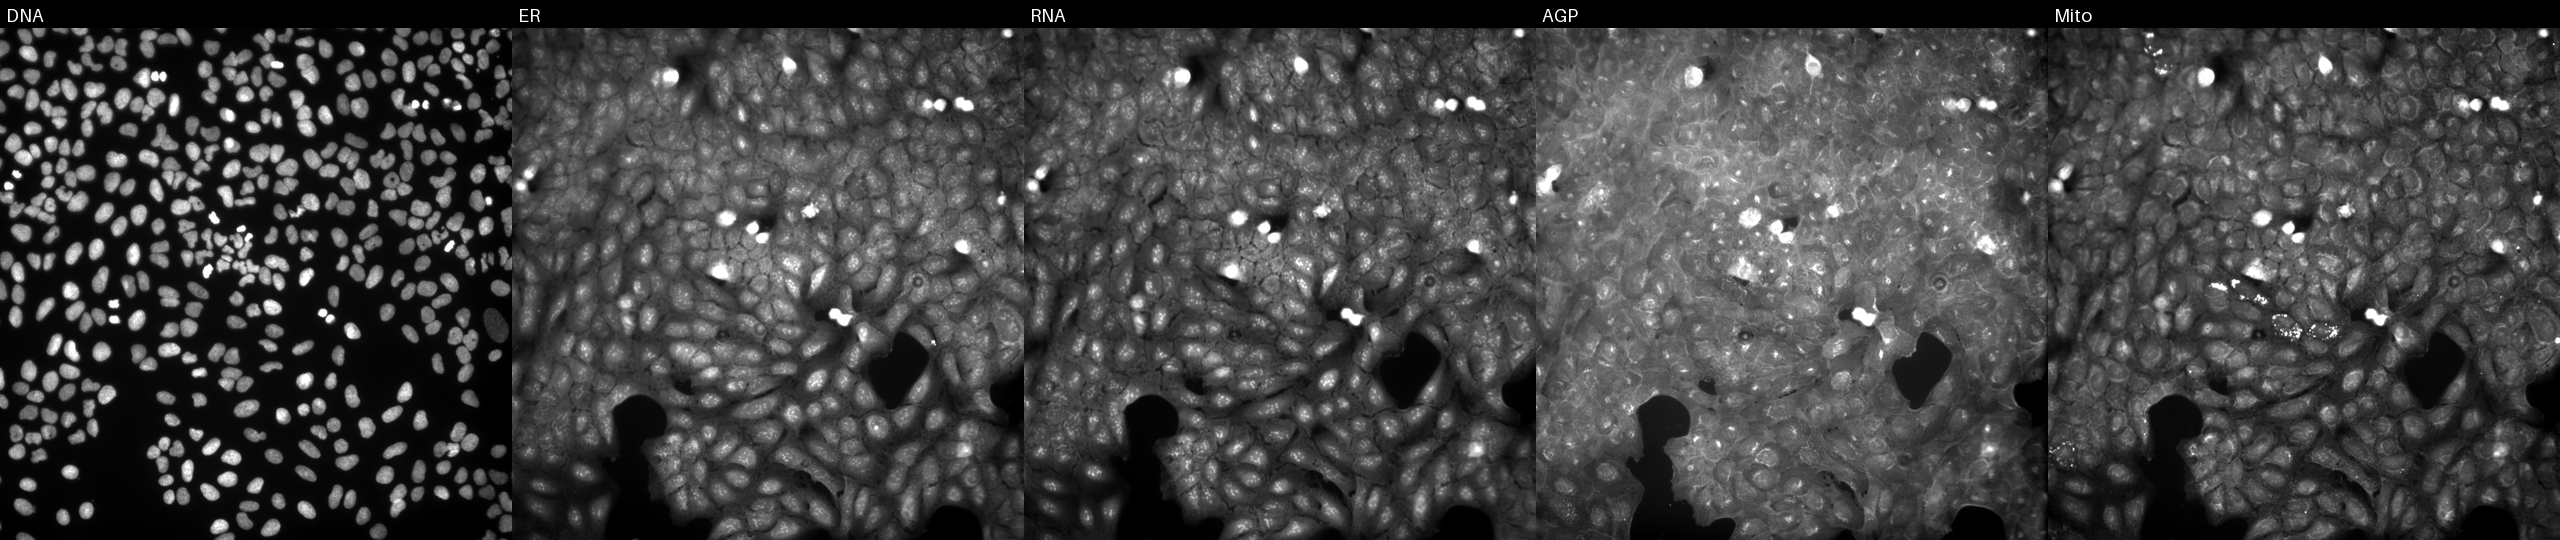
JUMP Cell Painting — COMPOUND plate. U2OS cells perturbed with a small-molecule compound (InChIKey ZQVUJRQMQBMZEY-UHFFFAOYSA-N). The five panels, left to right, show DNA, ER, RNA, AGP, and Mito.